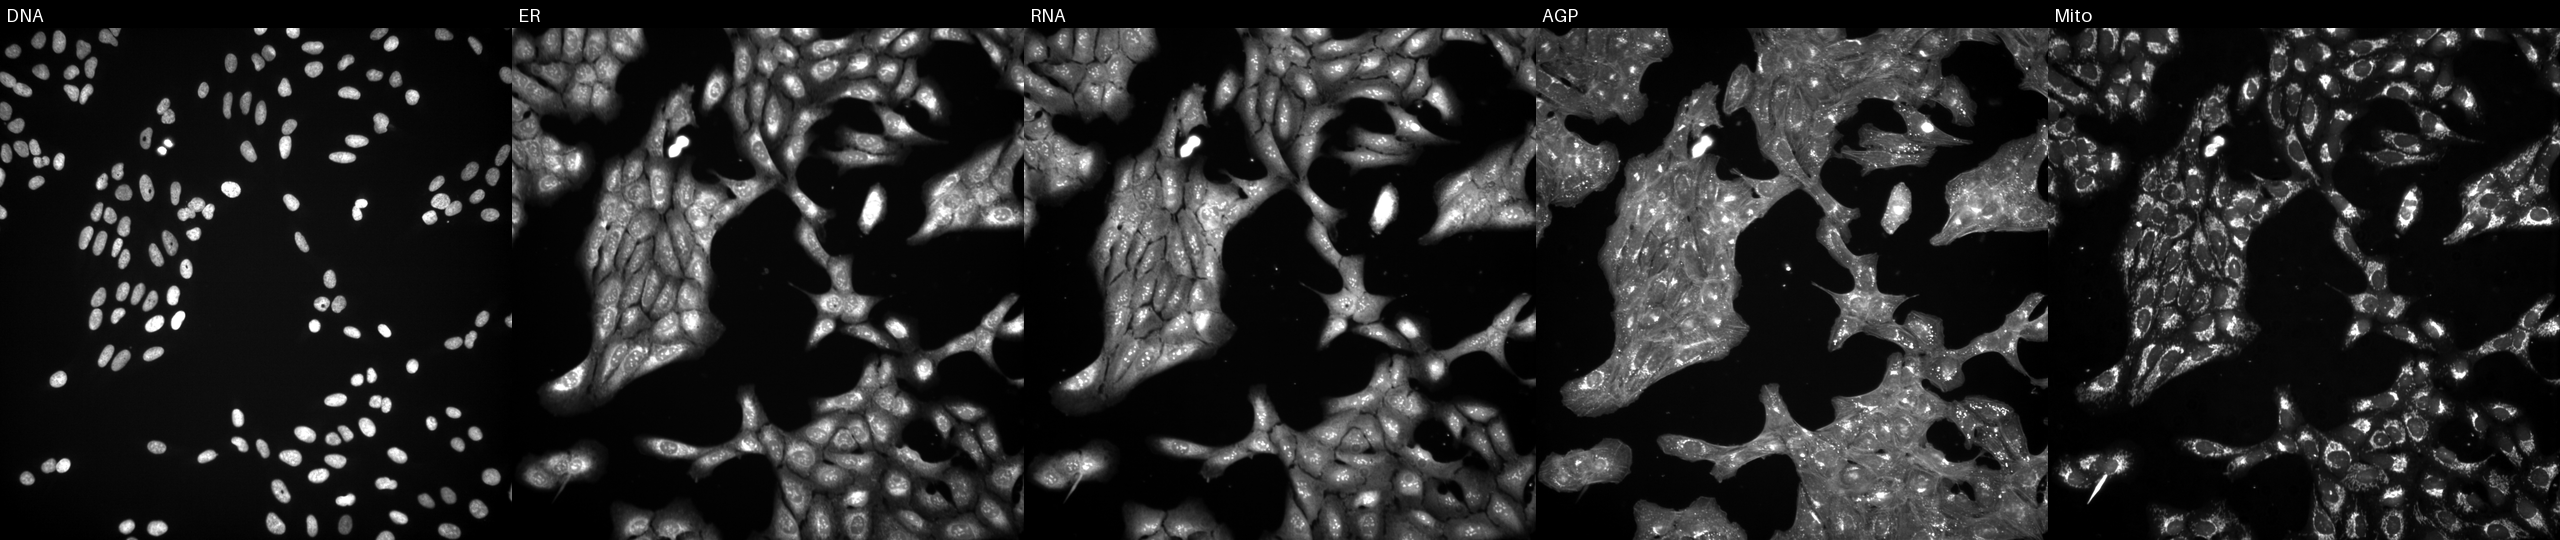
Five-channel Cell Painting image of U2OS cells perturbed with a small-molecule compound (InChIKey RUEPBSBZSRTGFK-UHFFFAOYSA-N) (JUMP id JCP2022_080764). Channels (left→right): Hoechst 33342, concanavalin A, SYTO 14, phalloidin and WGA, MitoTracker.